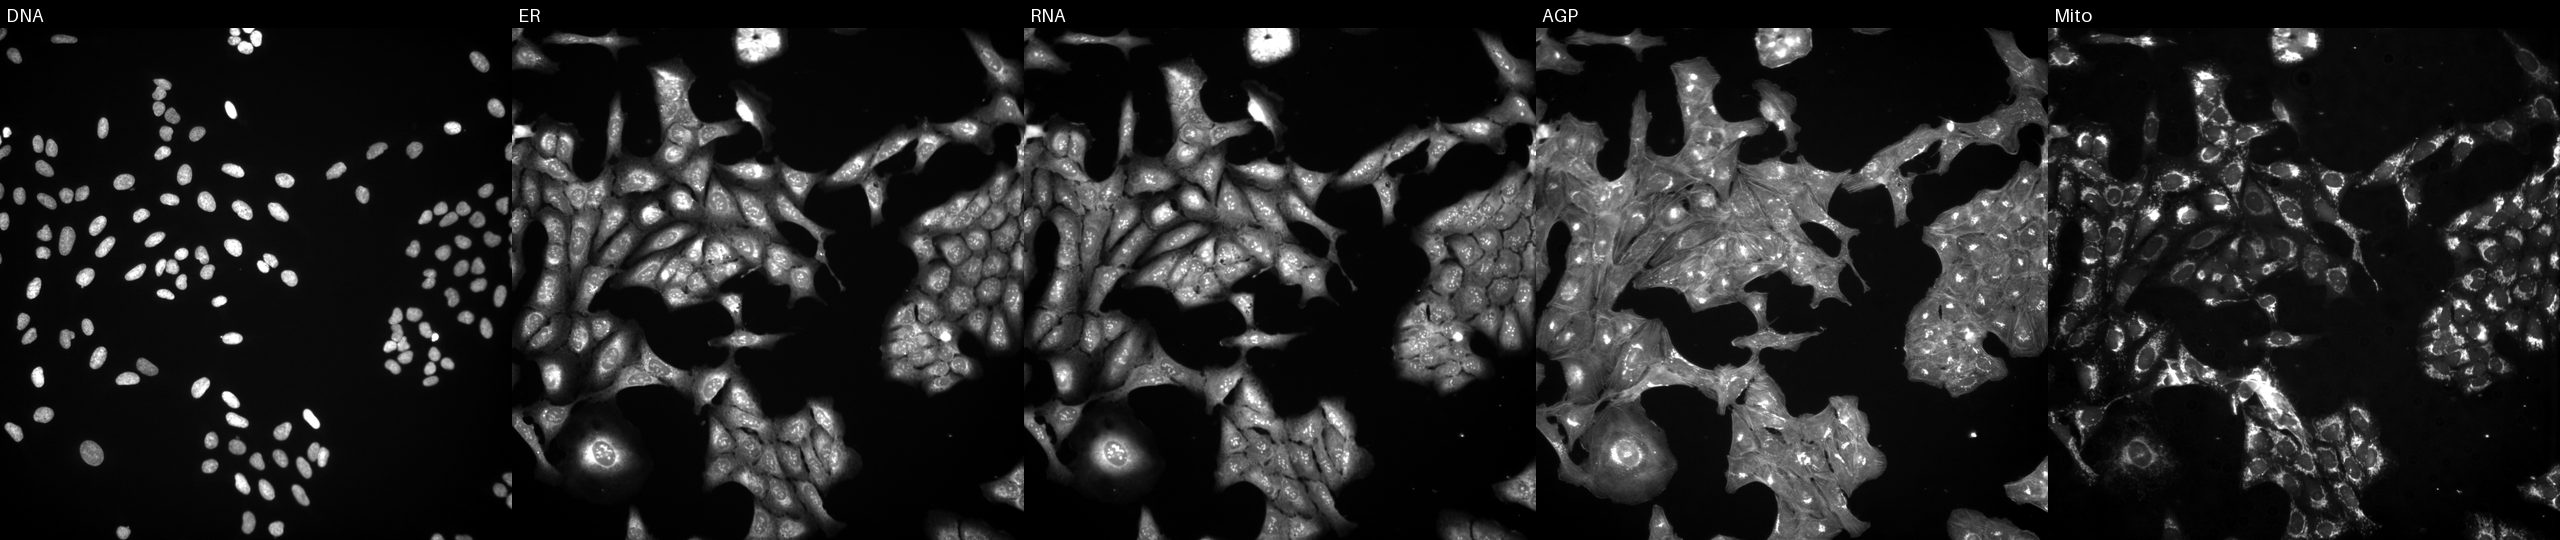
From left to right: DNA, ER, RNA, AGP, and Mito. U2OS osteosarcoma cells treated with a small-molecule compound (InChIKey HAQDEJPEAKWAAM-UHFFFAOYSA-N) (JUMP id JCP2022_028940). Cell Painting assay, JUMP-CP dataset.